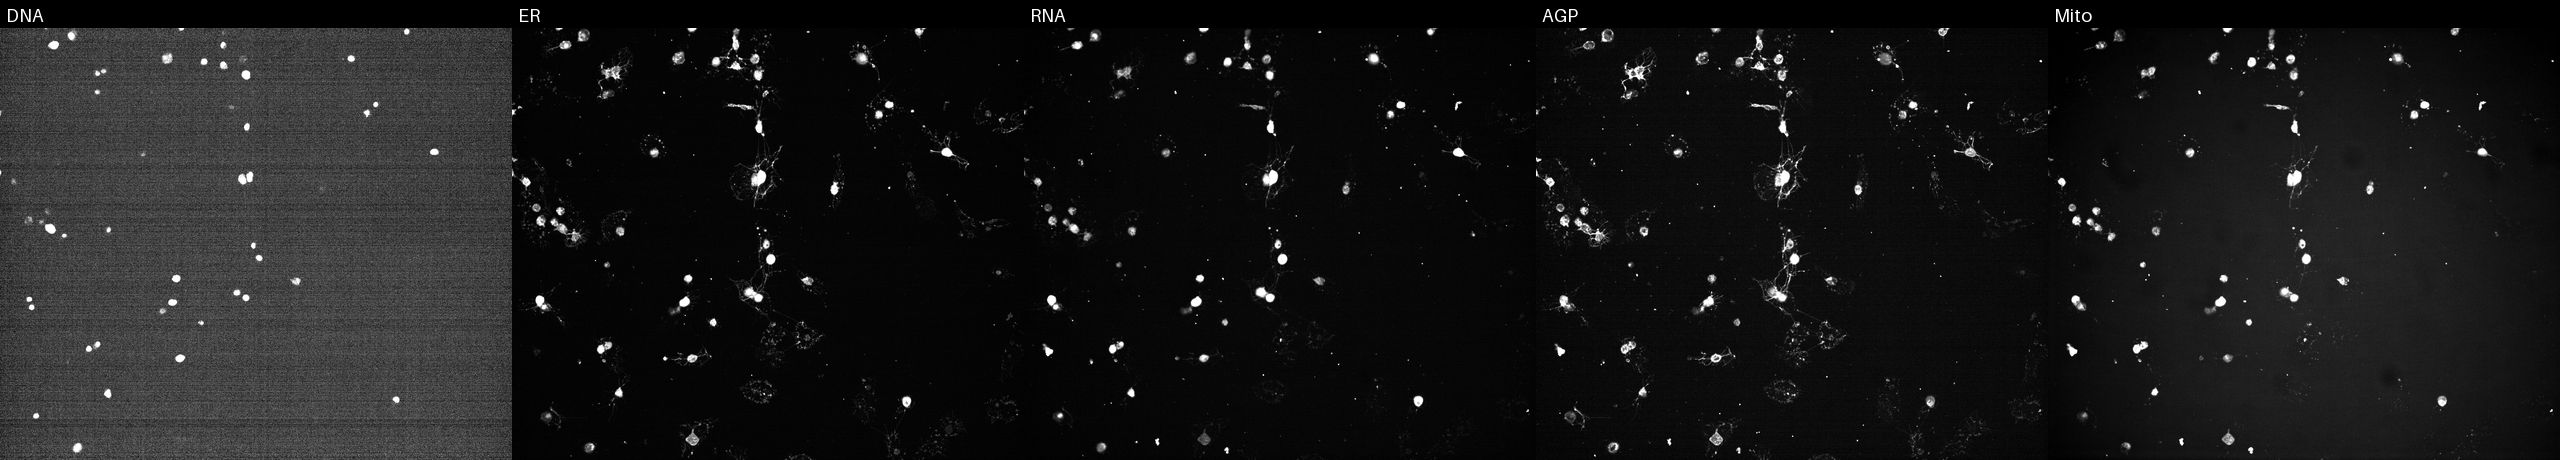
From left to right: Hoechst 33342, concanavalin A, SYTO 14, phalloidin and WGA, MitoTracker. U2OS osteosarcoma cells exposed to a small-molecule compound (InChIKey IAYGCINLNONXHY-UHFFFAOYSA-N) (JUMP id JCP2022_033914). Cell Painting assay, JUMP-CP dataset.